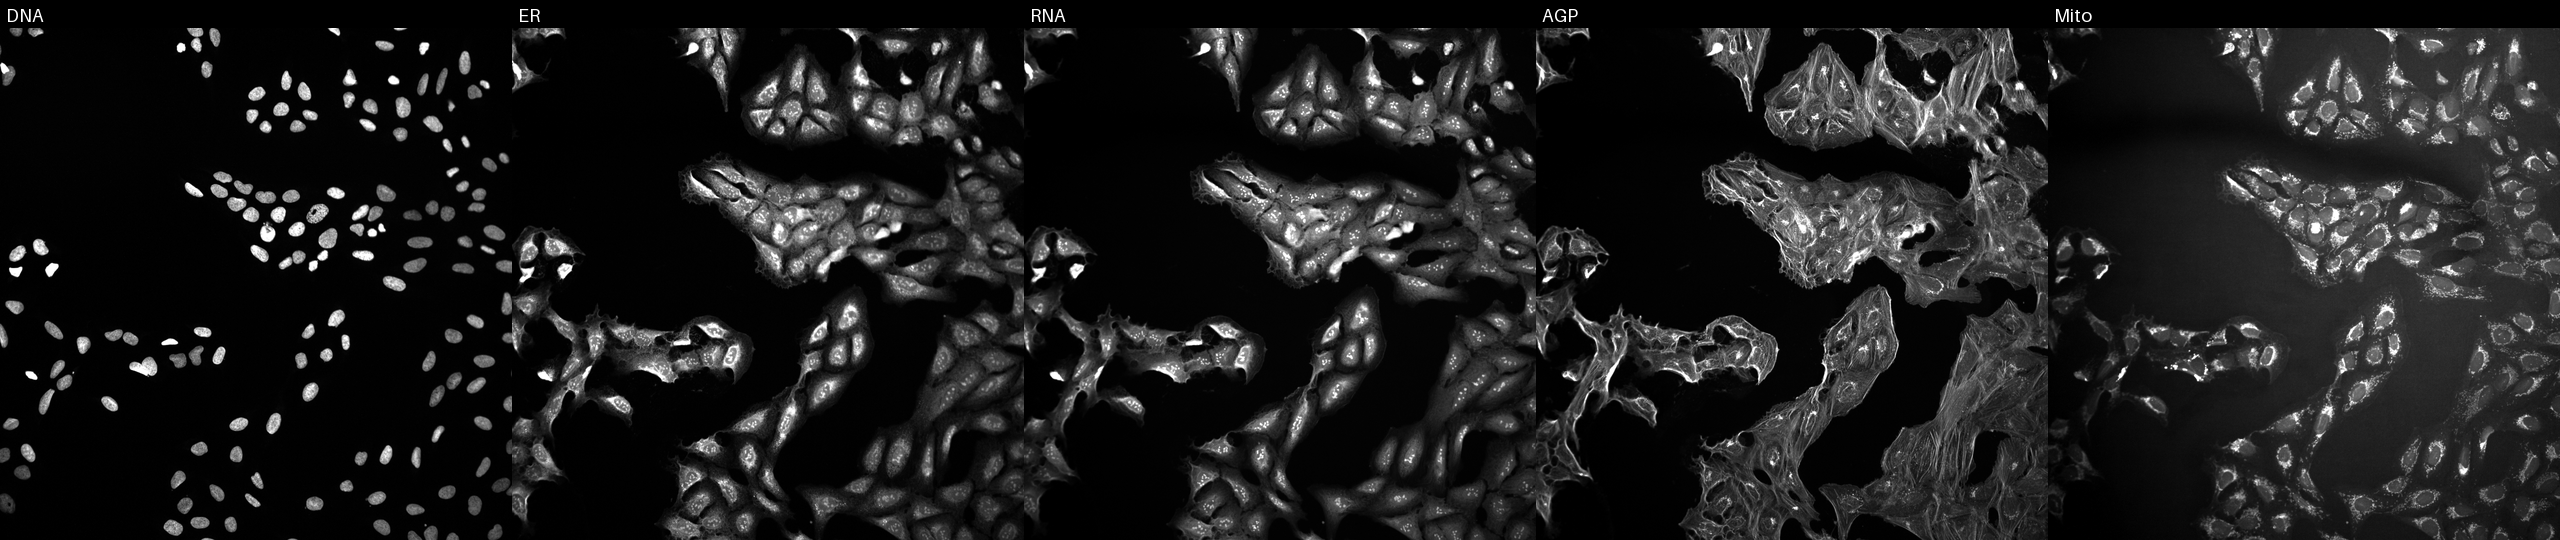
JUMP Cell Painting — TARGET2 plate. U2OS cells treated with DMSO vehicle only (negative control) (JUMP id JCP2022_033924). Channels (left→right): DNA (nuclei); ER (endoplasmic reticulum); RNA (nucleoli and cytoplasmic RNA); AGP (actin cytoskeleton, Golgi, and plasma membrane); Mito (mitochondria).